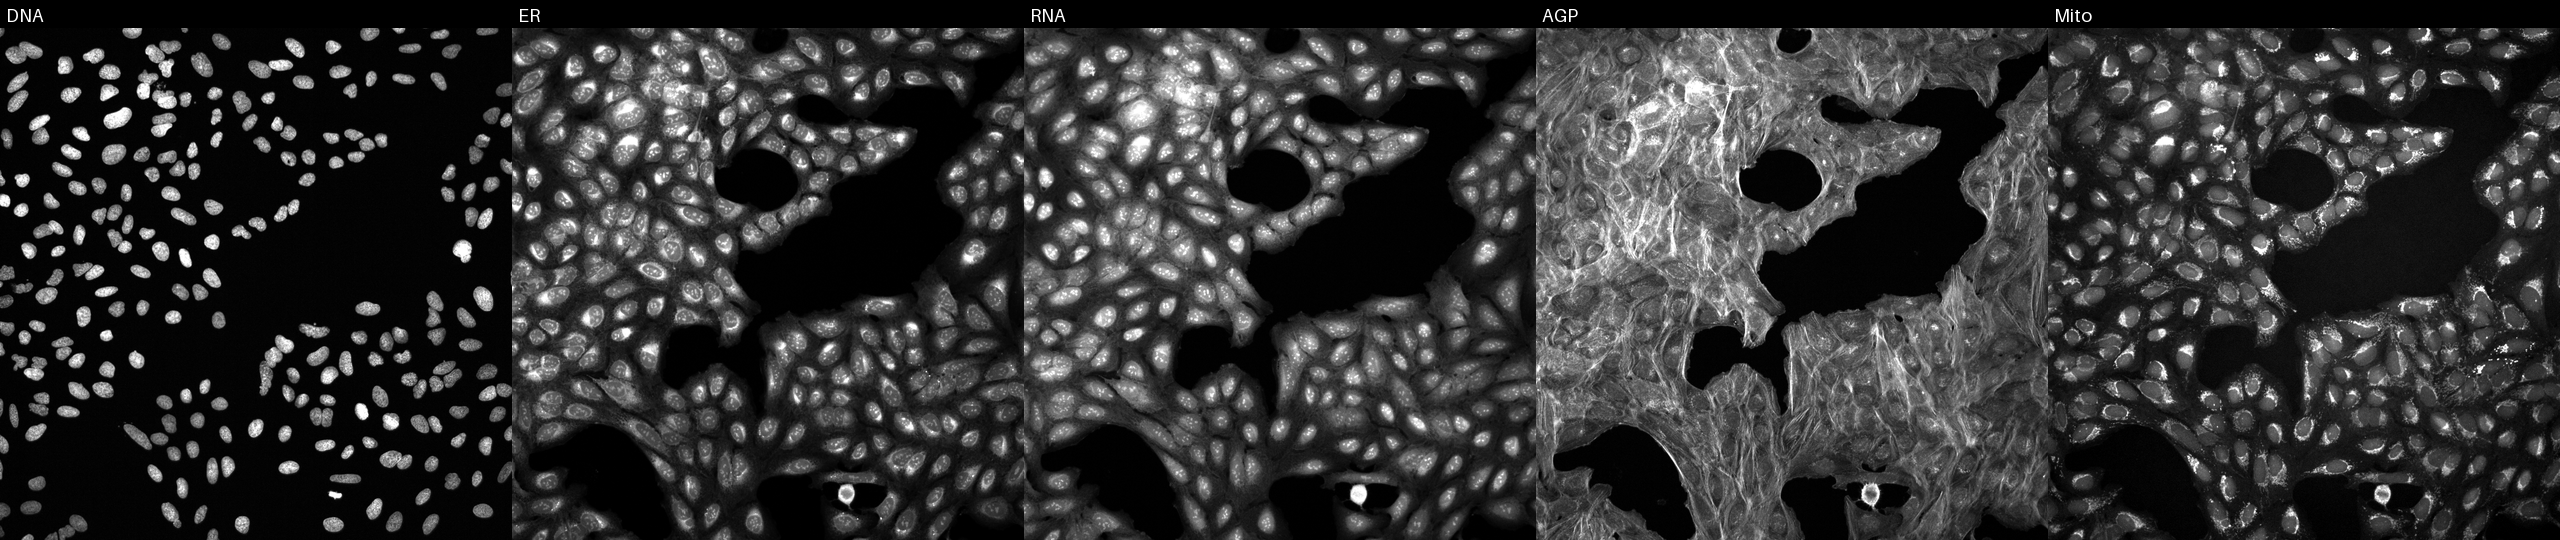
This image strip shows the five Cell Painting channels for a single field of U2OS cells treated with a small-molecule compound (InChIKey NYNZQNWKBKUAII-UHFFFAOYSA-N). Channels (left→right): DNA (nuclei); ER (endoplasmic reticulum); RNA (nucleoli and cytoplasmic RNA); AGP (actin cytoskeleton, Golgi, and plasma membrane); Mito (mitochondria).